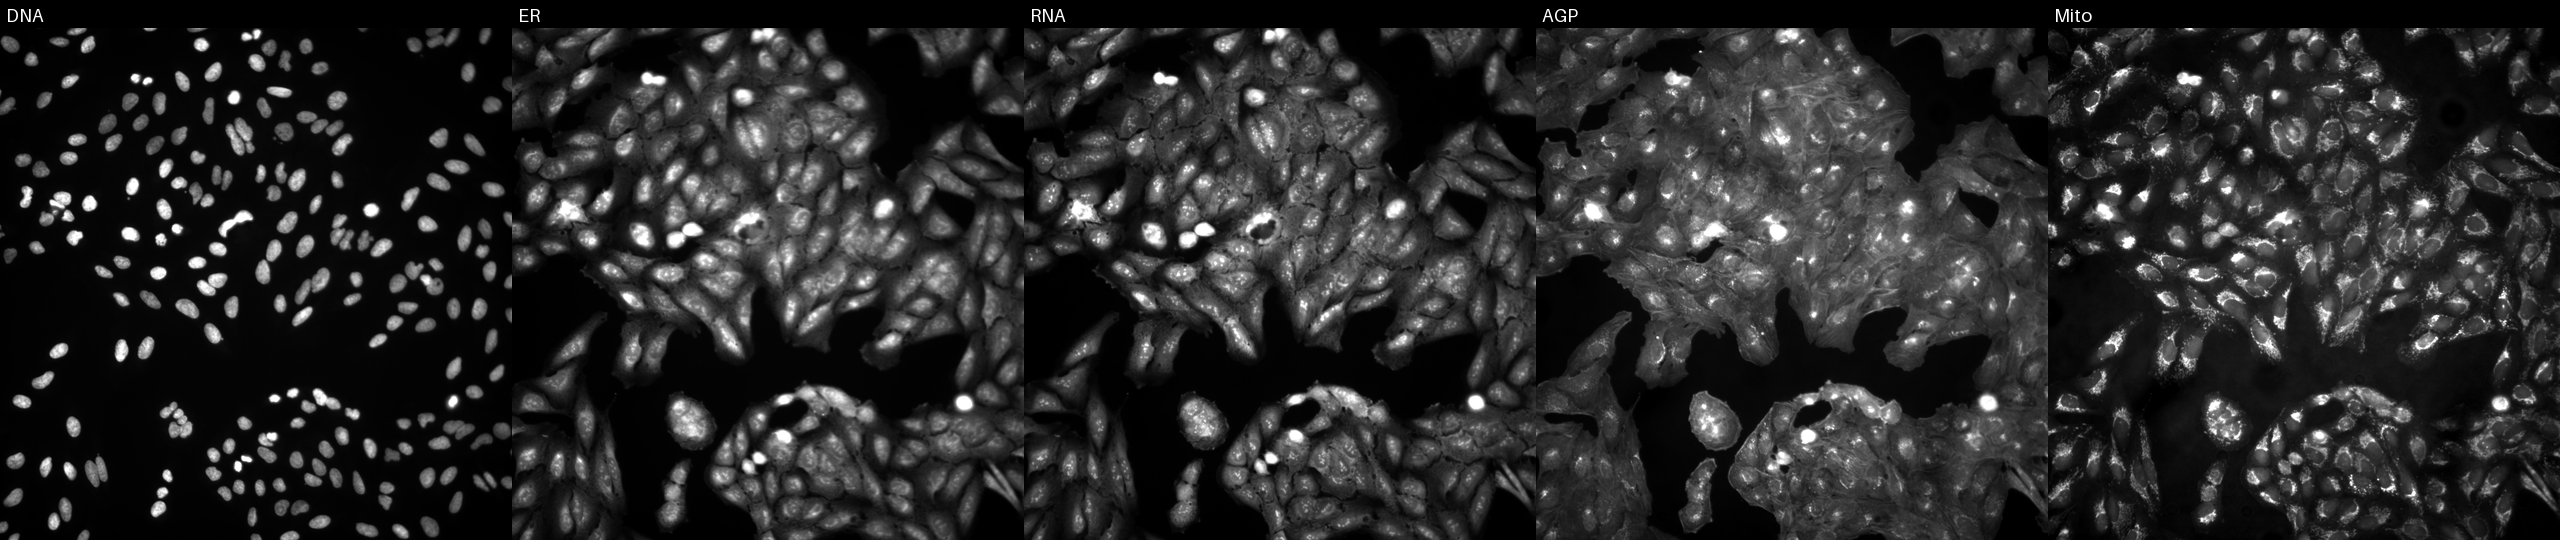
Five-channel Cell Painting image of U2OS cells in an empty control well (no perturbation) (JUMP id JCP2022_999999). The five panels, left to right, show Hoechst 33342, concanavalin A, SYTO 14, phalloidin and WGA, MitoTracker. Source 4, plate BR00123946, well C21.